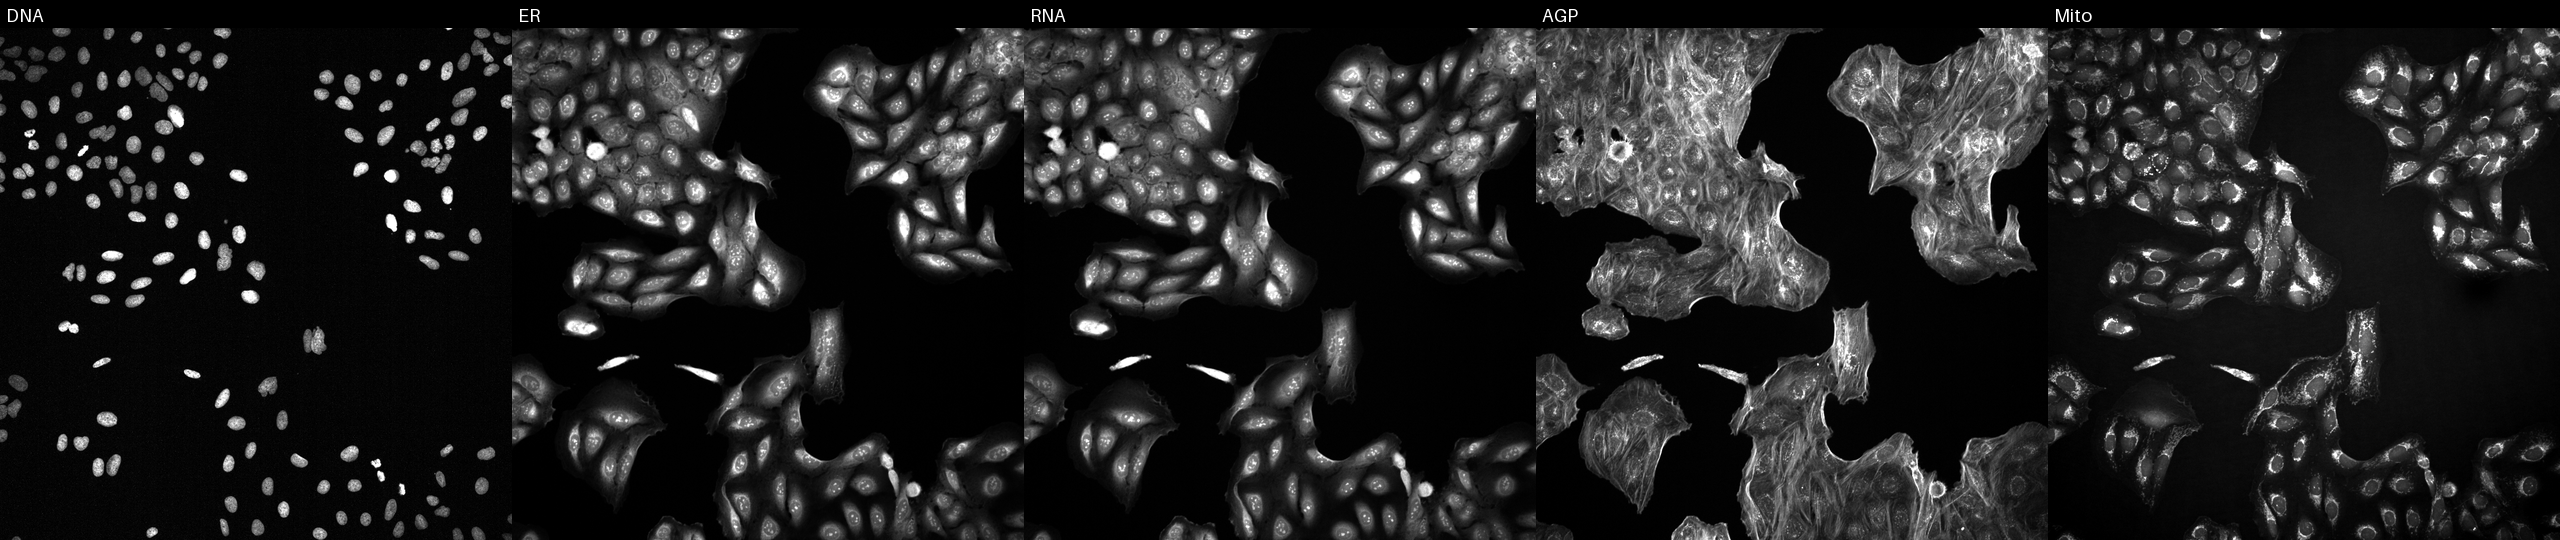
This image strip shows the five Cell Painting channels for a single field of U2OS cells with an unidentified perturbation (not annotated in JUMP metadata). The five panels, left to right, show Hoechst 33342, concanavalin A, SYTO 14, phalloidin and WGA, MitoTracker. Source 2, plate 1053601756, well L12.